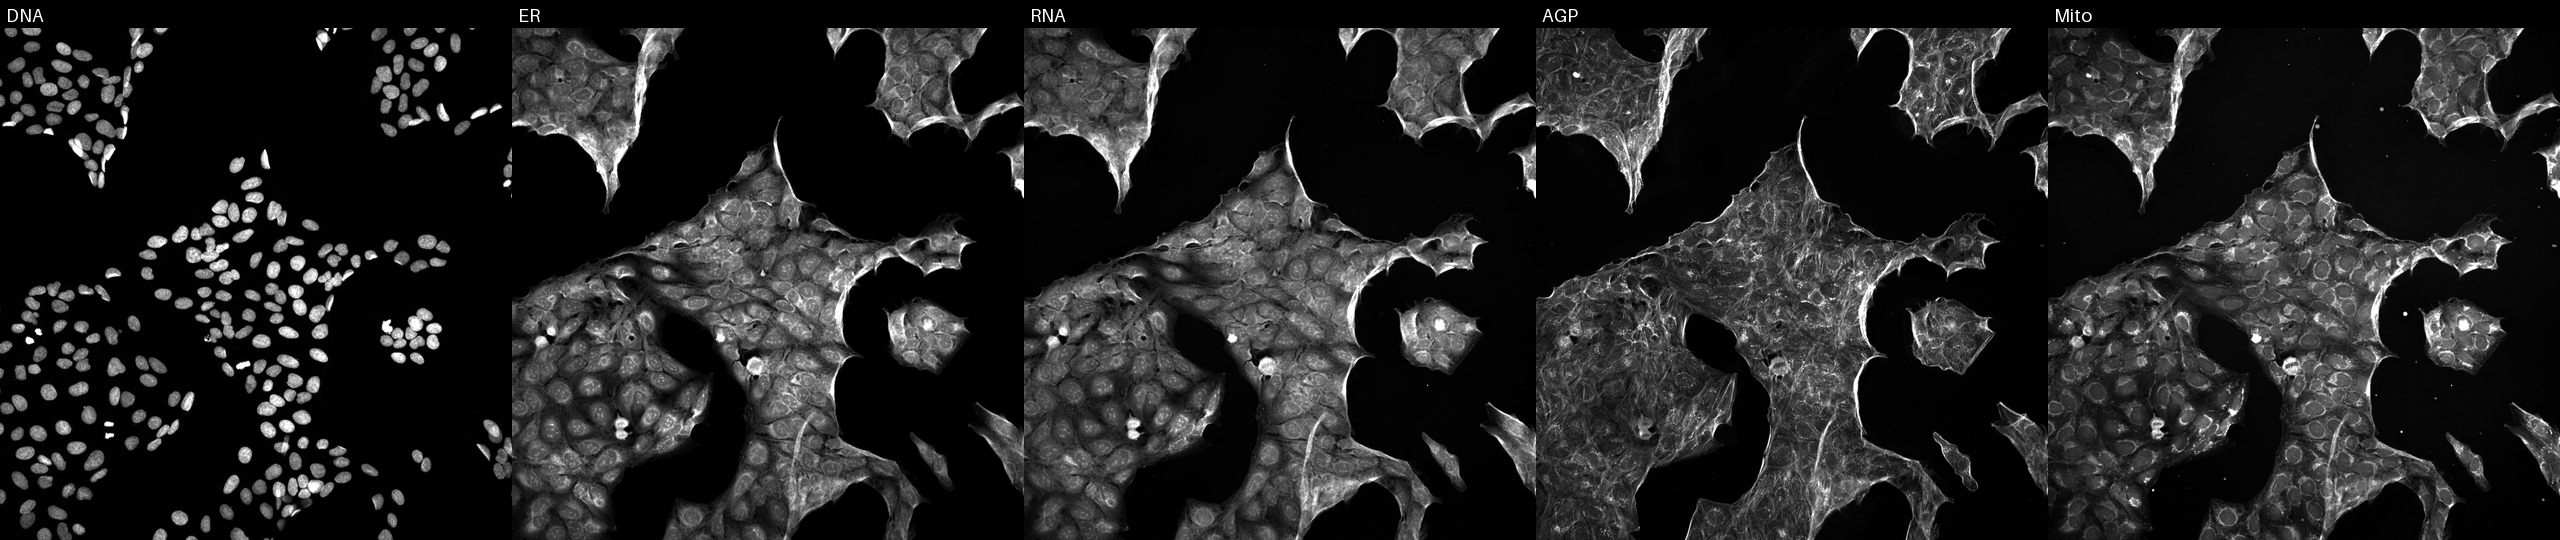
U2OS cells, Cell Painting assay, treated with LY2109761 (positive-control compound) (JUMP id JCP2022_035095). The five panels, left to right, show Hoechst 33342, concanavalin A, SYTO 14, phalloidin and WGA, MitoTracker. Each panel is percentile-stretched 16-bit fluorescence.